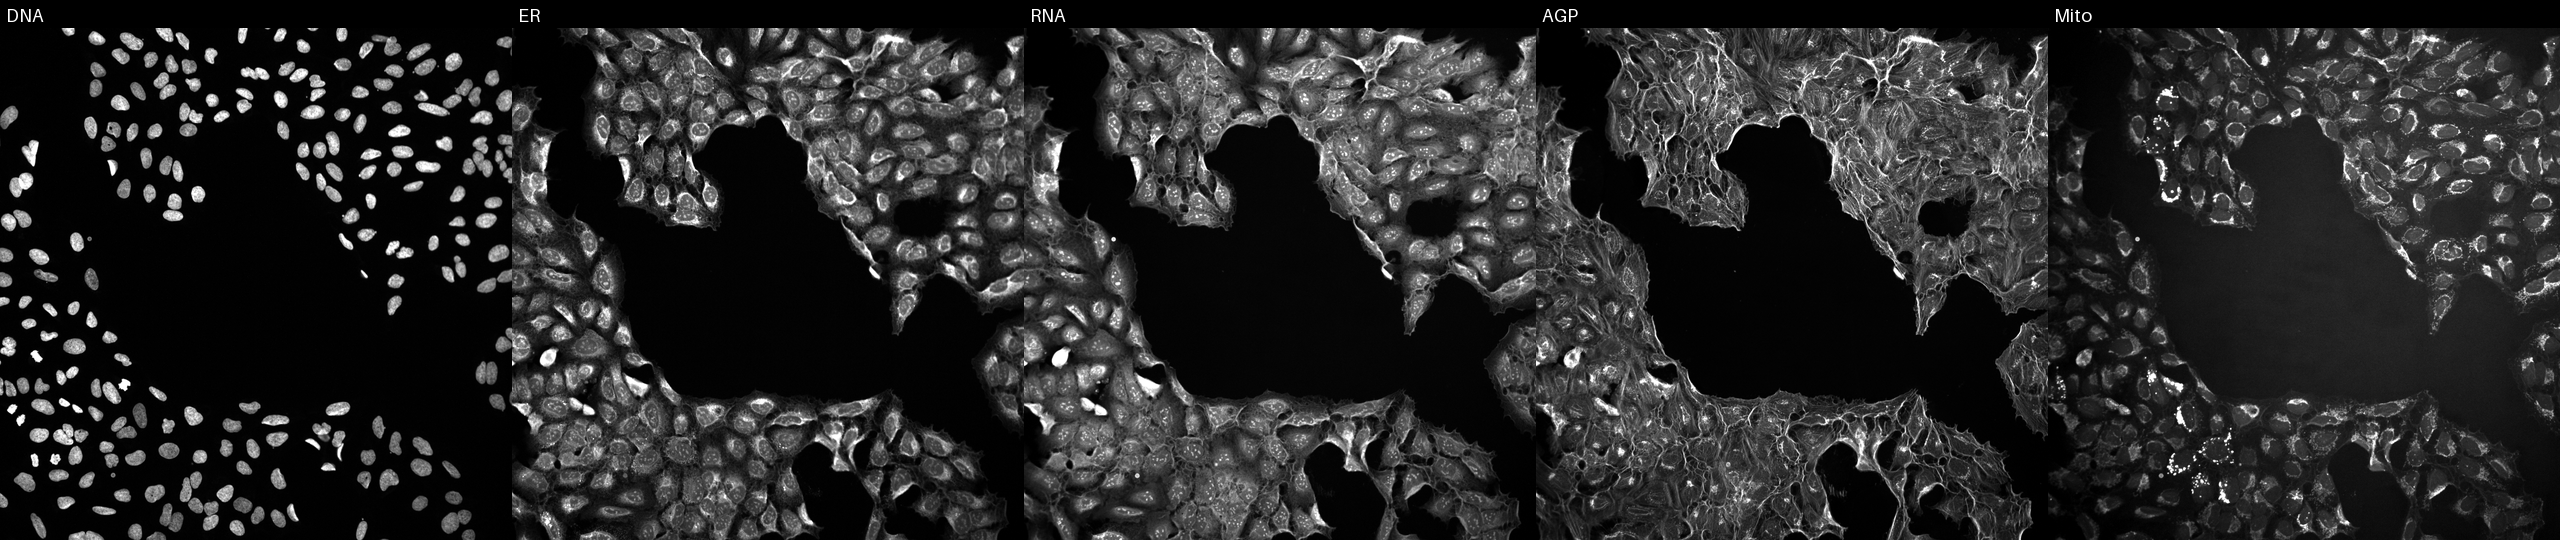
JUMP Cell Painting — COMPOUND plate. U2OS cells untreated (empty-well control) (JUMP id JCP2022_999999). Channels (left→right): DNA (nuclei); ER (endoplasmic reticulum); RNA (nucleoli and cytoplasmic RNA); AGP (actin cytoskeleton, Golgi, and plasma membrane); Mito (mitochondria). Source 10, plate Dest210531-152324, well N10.